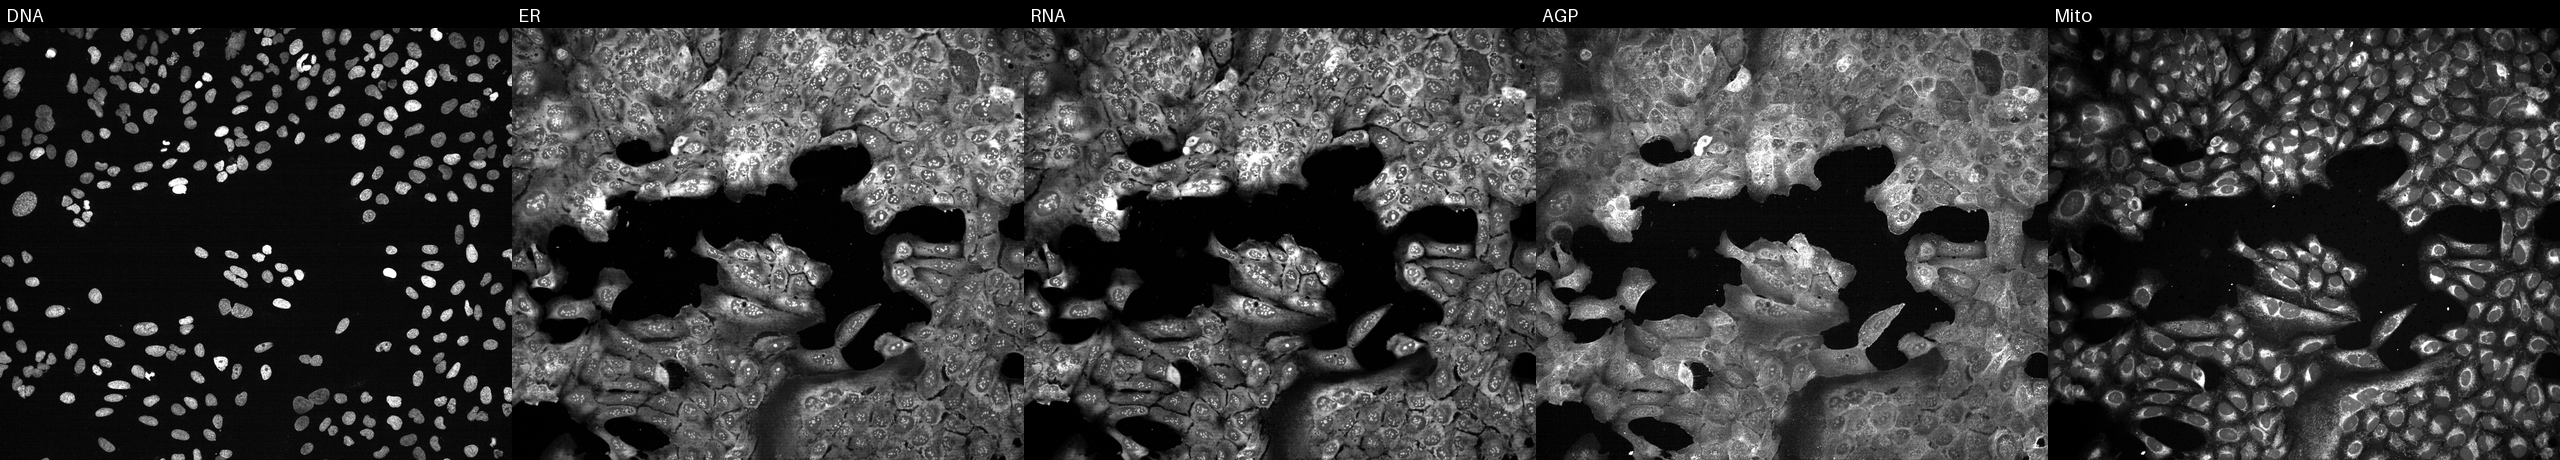
Five-channel Cell Painting image of U2OS cells CRISPR-edited to disrupt ALDH5A1 (JUMP id JCP2022_800394). From left to right: DNA, ER, RNA, AGP, and Mito.